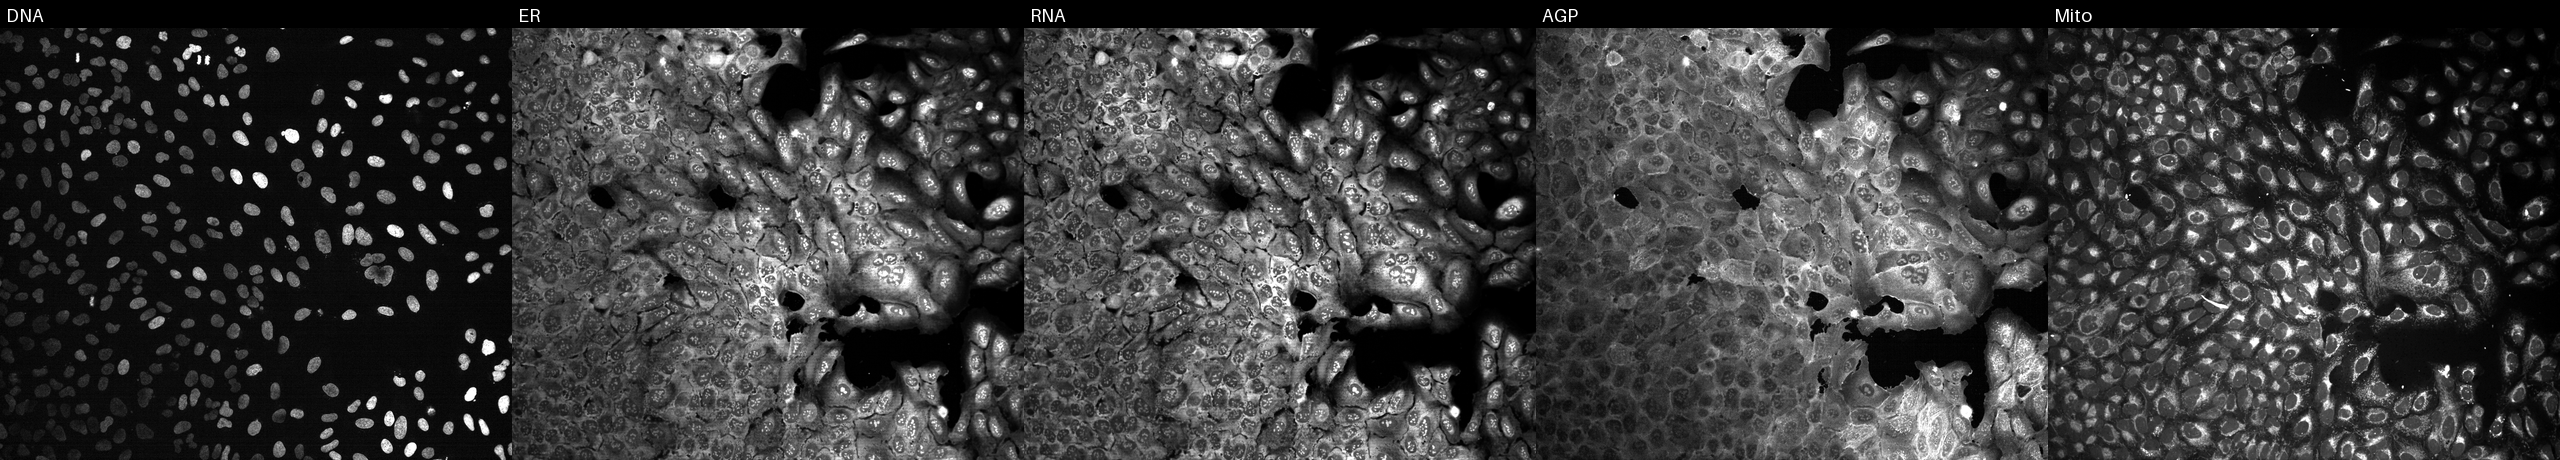
This image strip shows the five Cell Painting channels for a single field of U2OS cells with SNUPN knocked out by CRISPR (JUMP id JCP2022_806668). From left to right: DNA, ER, RNA, AGP, and Mito.